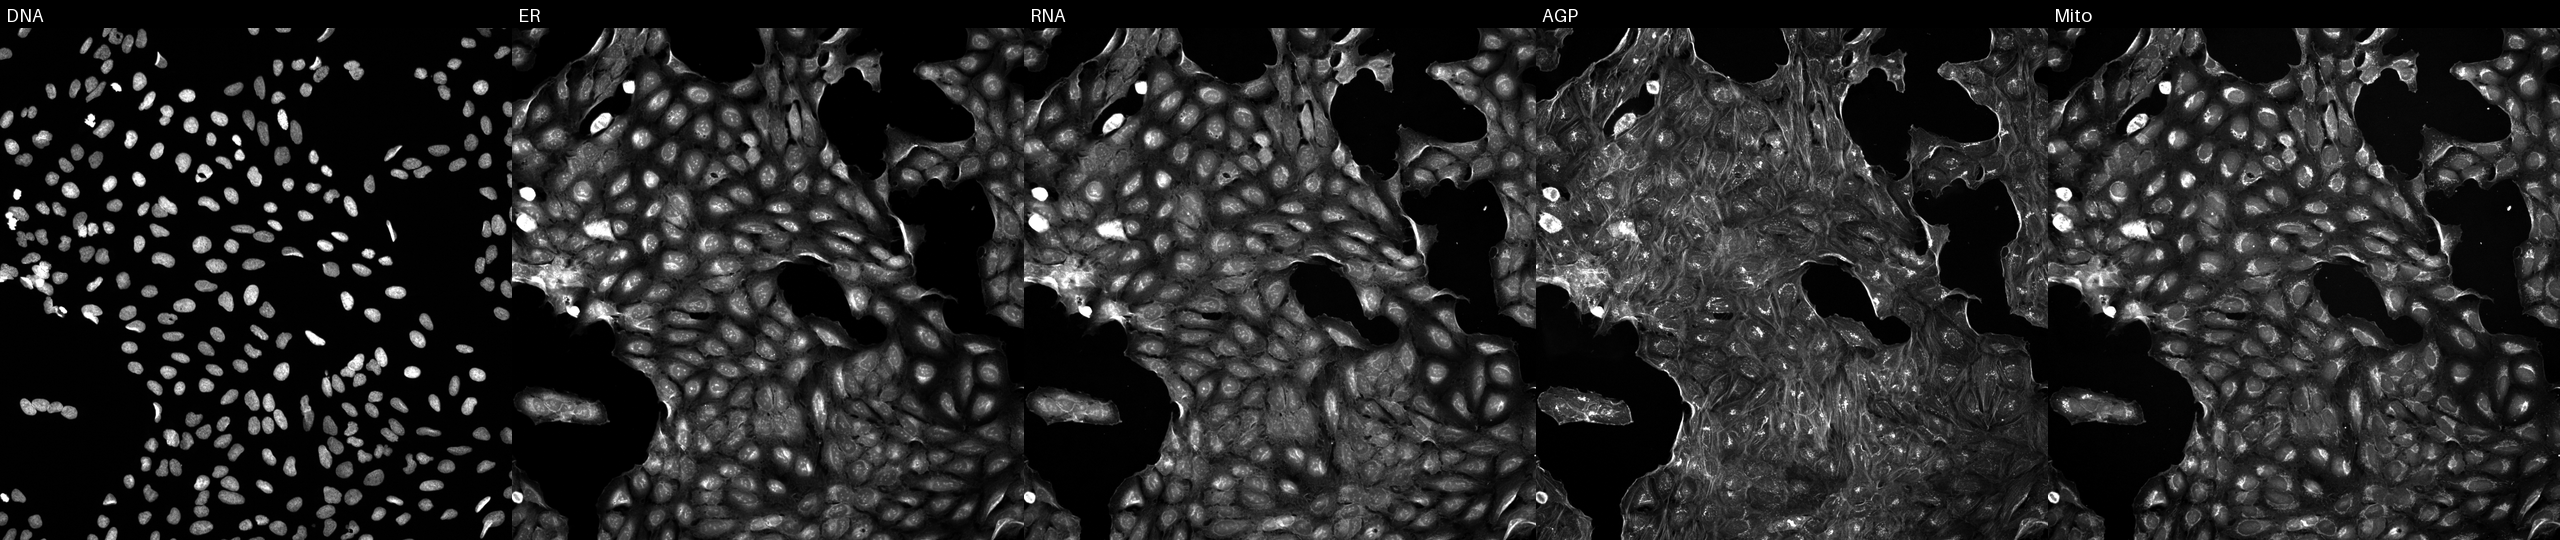
High-content fluorescence microscopy (Cell Painting). Cell line: U2OS. Perturbation: treated with a small-molecule compound (InChIKey YEKFRWNFDFMMCJ-UHFFFAOYSA-N) (JUMP id JCP2022_107938). Channels (left→right): Hoechst 33342, concanavalin A, SYTO 14, phalloidin and WGA, MitoTracker.